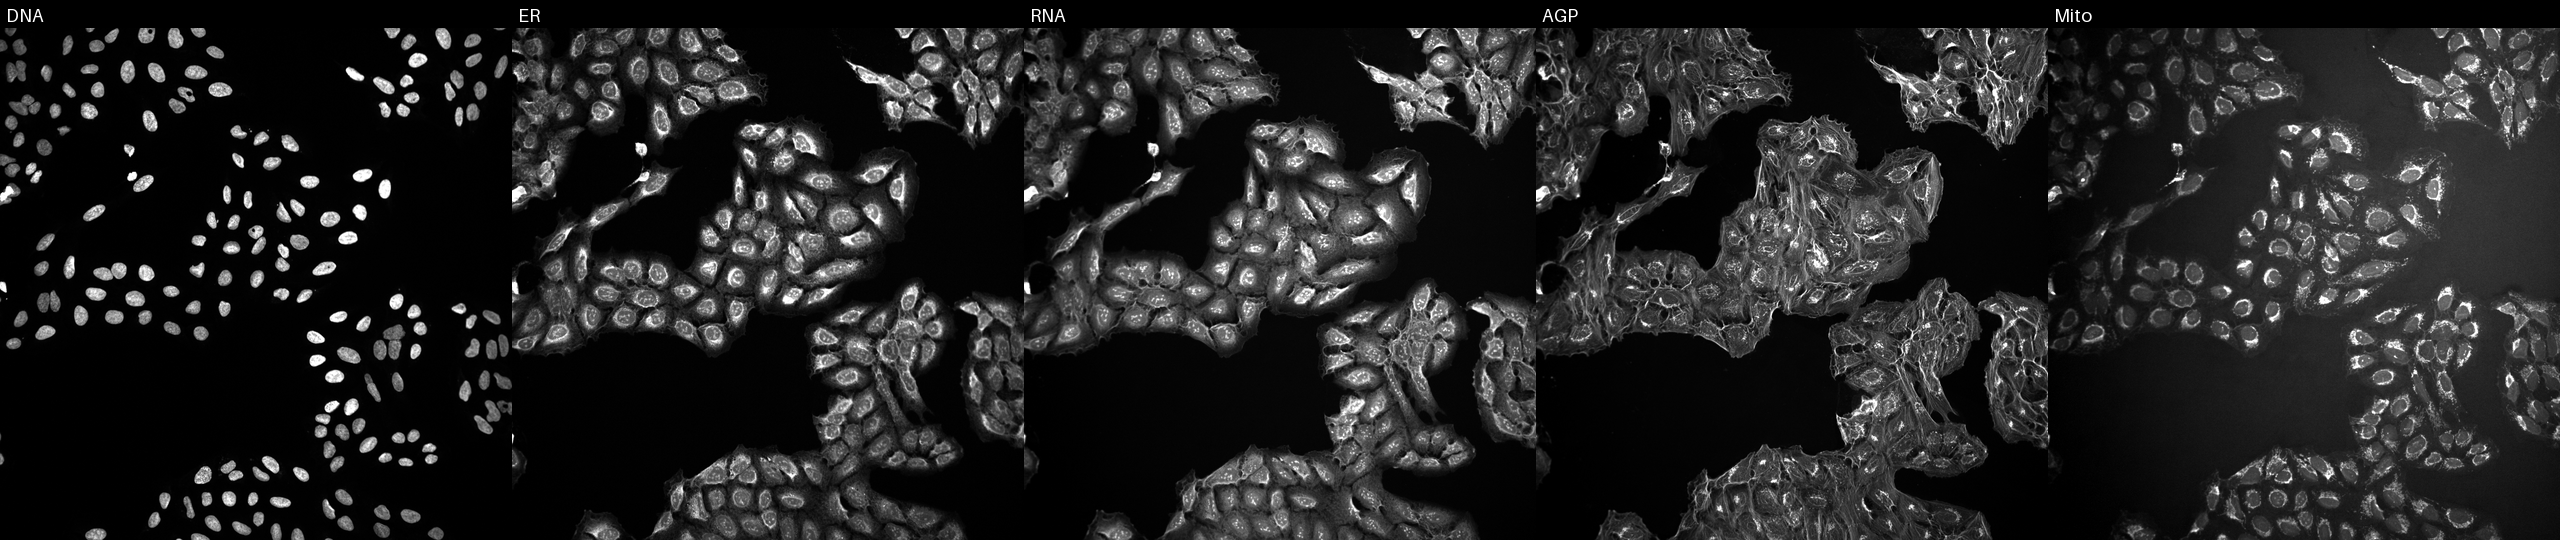
This image strip shows the five Cell Painting channels for a single field of U2OS cells treated with a small-molecule compound. Panels show, left to right, DNA (nuclei); ER (endoplasmic reticulum); RNA (nucleoli and cytoplasmic RNA); AGP (actin cytoskeleton, Golgi, and plasma membrane); Mito (mitochondria).